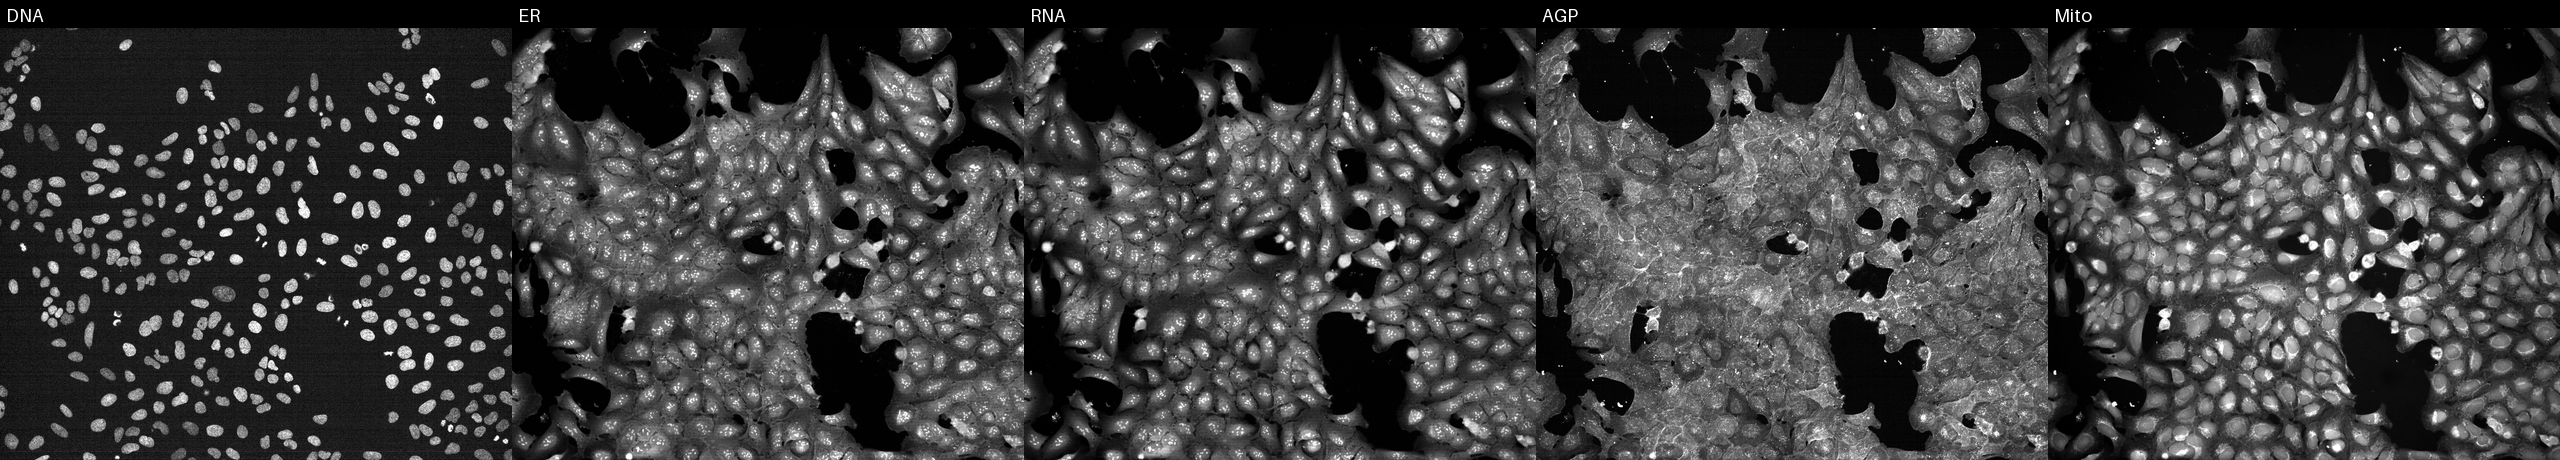
This image strip shows the five Cell Painting channels for a single field of U2OS cells treated with DMSO vehicle only (negative control) (JUMP id JCP2022_033924). From left to right: Hoechst 33342, concanavalin A, SYTO 14, phalloidin and WGA, MitoTracker. Source 7, plate CP1-SC1-25, well B13.